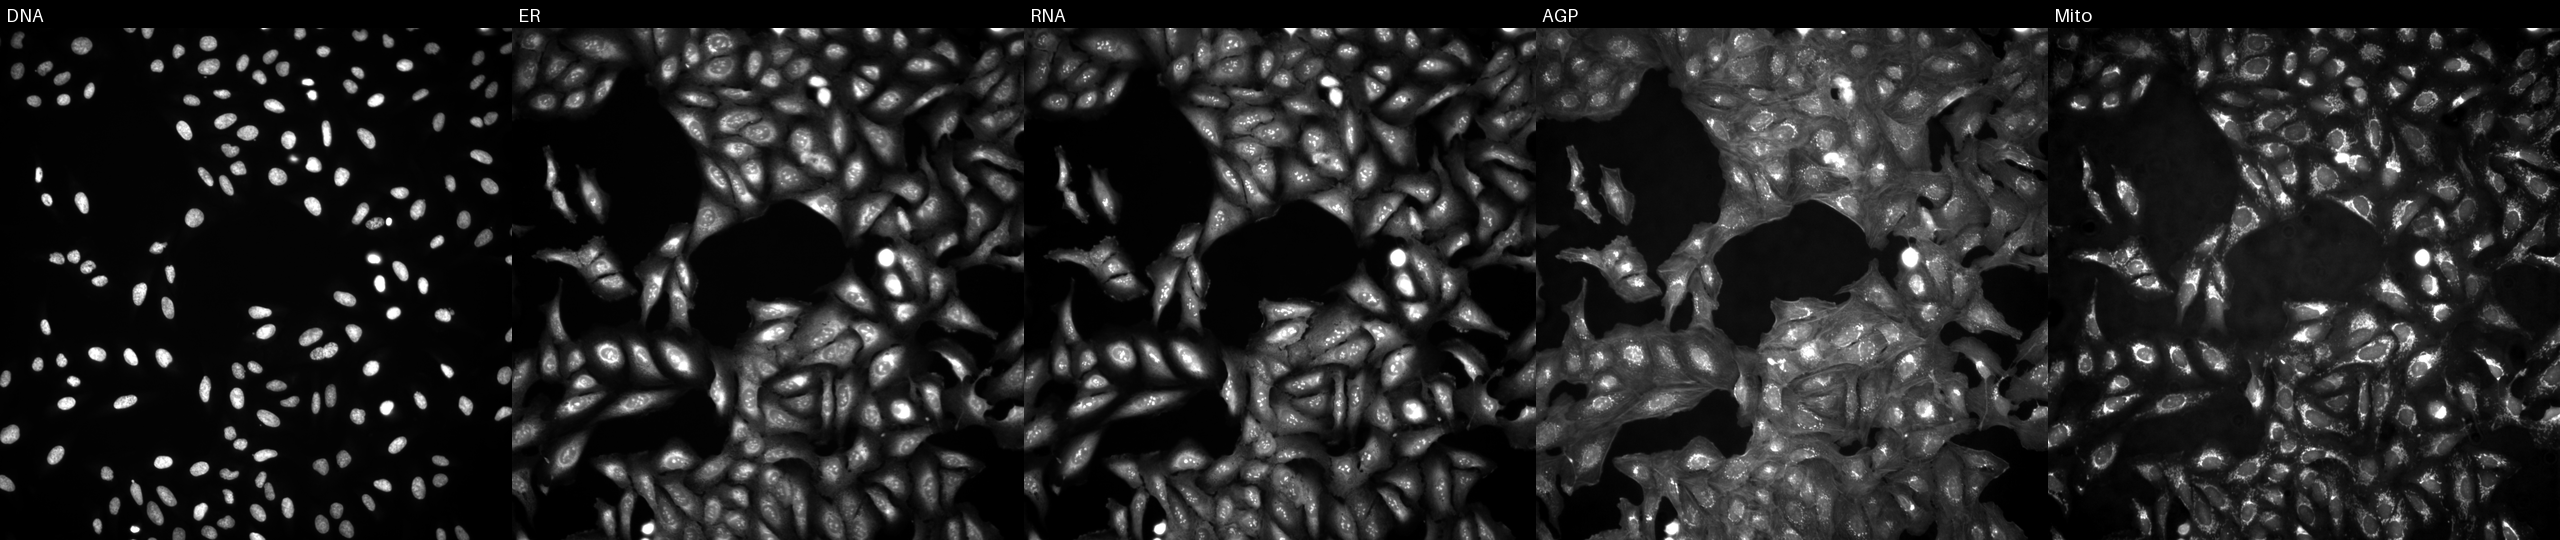
JUMP Cell Painting — ORF plate. U2OS cells untreated (empty-well control). From left to right: Hoechst 33342, concanavalin A, SYTO 14, phalloidin and WGA, MitoTracker.